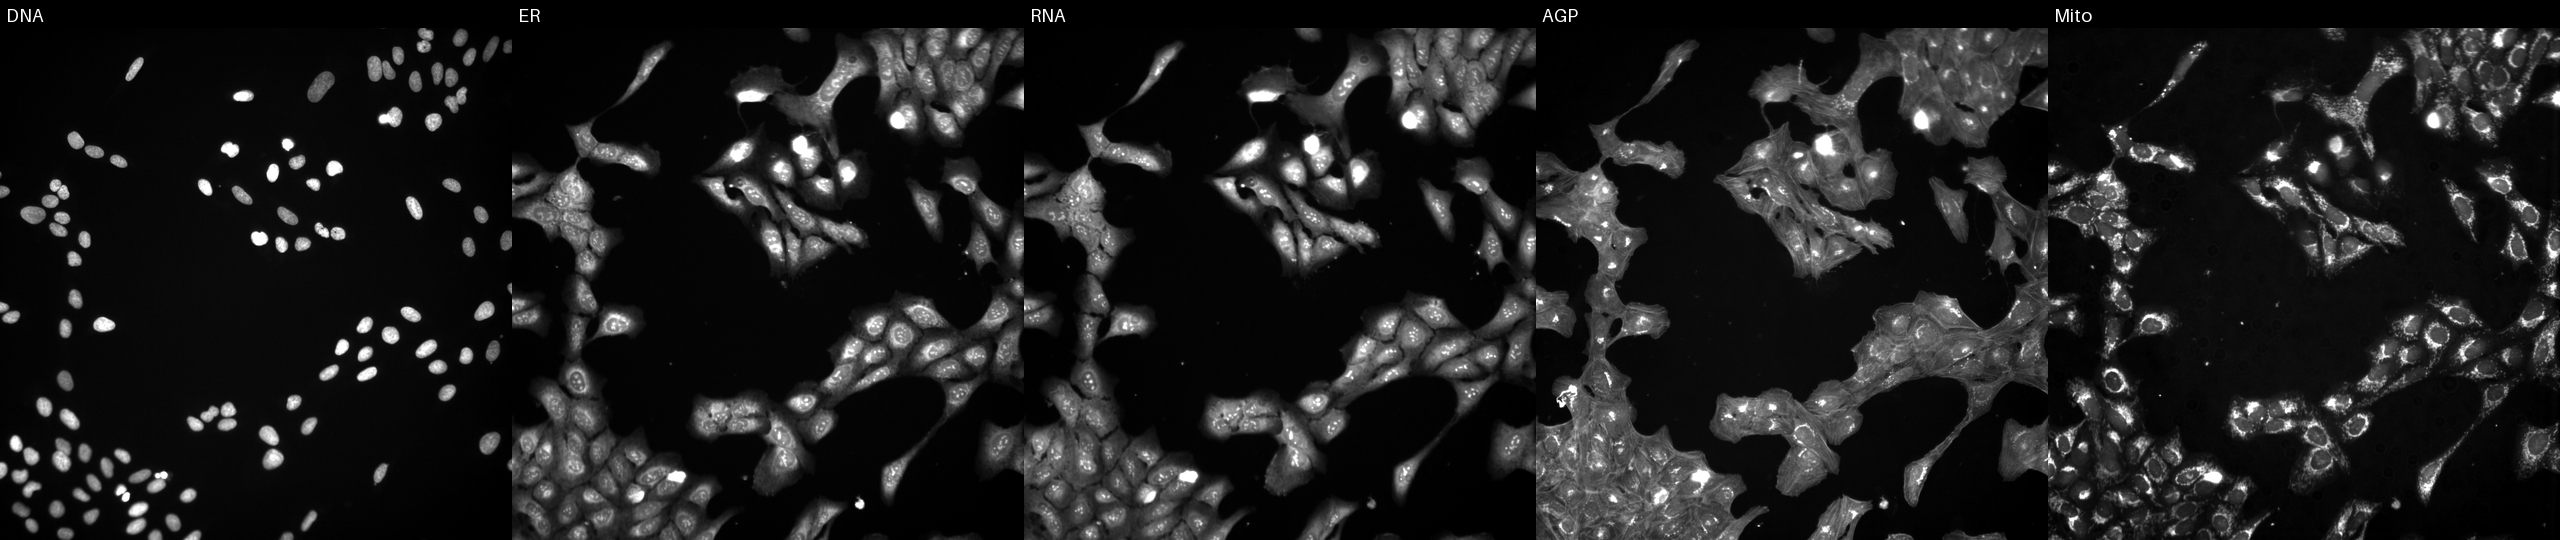
High-content fluorescence microscopy (Cell Painting). Cell line: U2OS. Perturbation: exposed to the positive-control compound TC-S-7004 (JUMP id JCP2022_012818). Channels (left→right): DNA (nuclei); ER (endoplasmic reticulum); RNA (nucleoli and cytoplasmic RNA); AGP (actin cytoskeleton, Golgi, and plasma membrane); Mito (mitochondria).